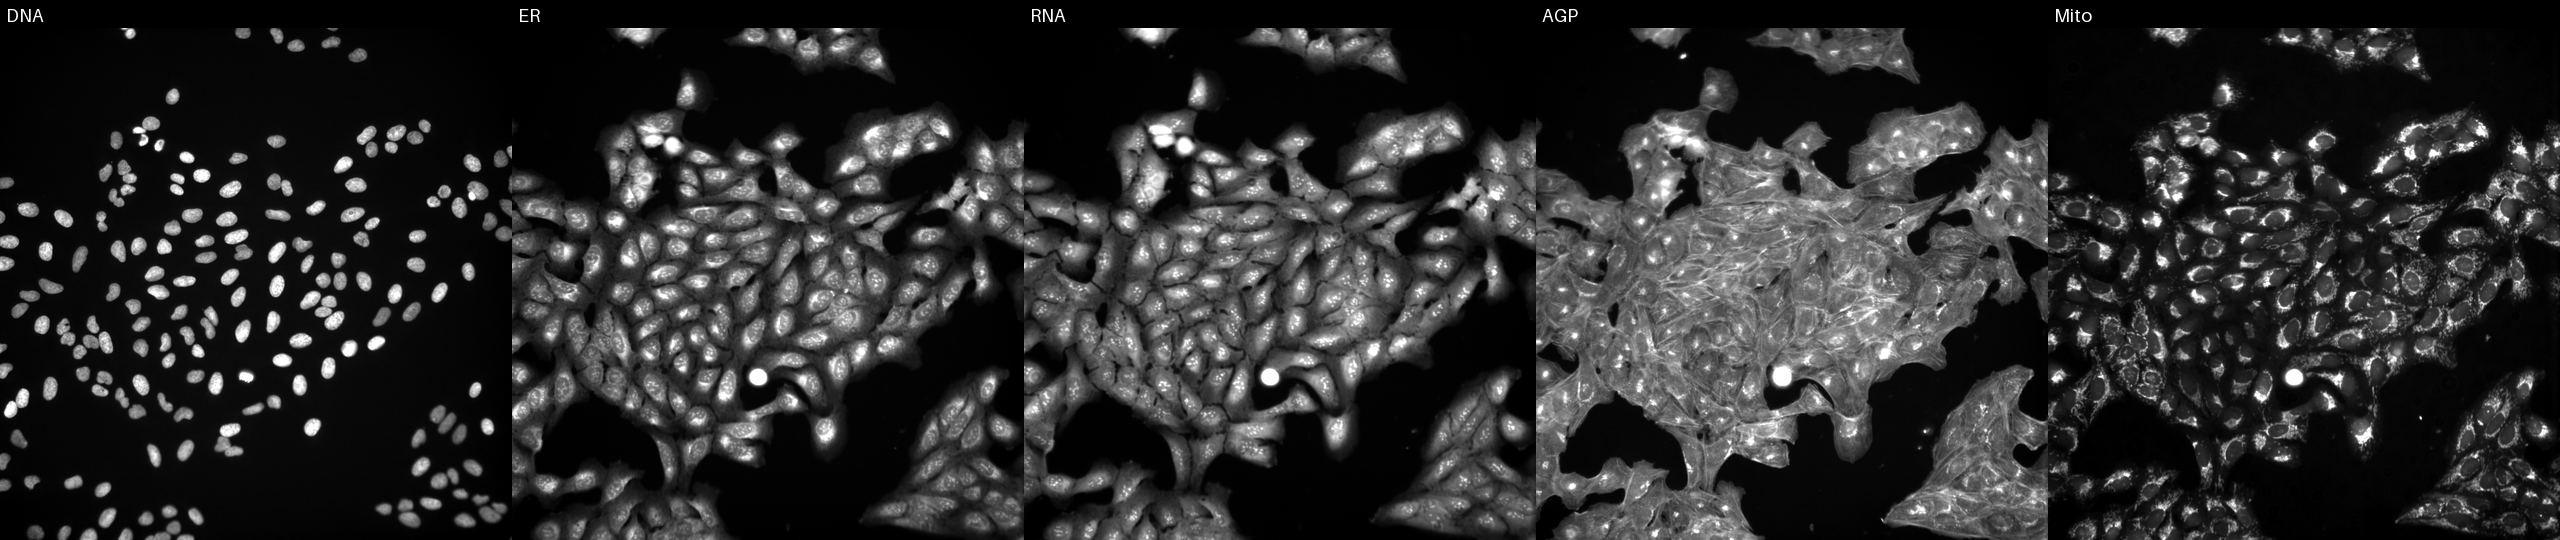
High-content fluorescence microscopy (Cell Painting). Cell line: U2OS. Perturbation: treated with a small-molecule compound (JUMP id JCP2022_097998). From left to right: DNA, ER, RNA, AGP, and Mito. Source 3, plate JCPQC051, well P07.